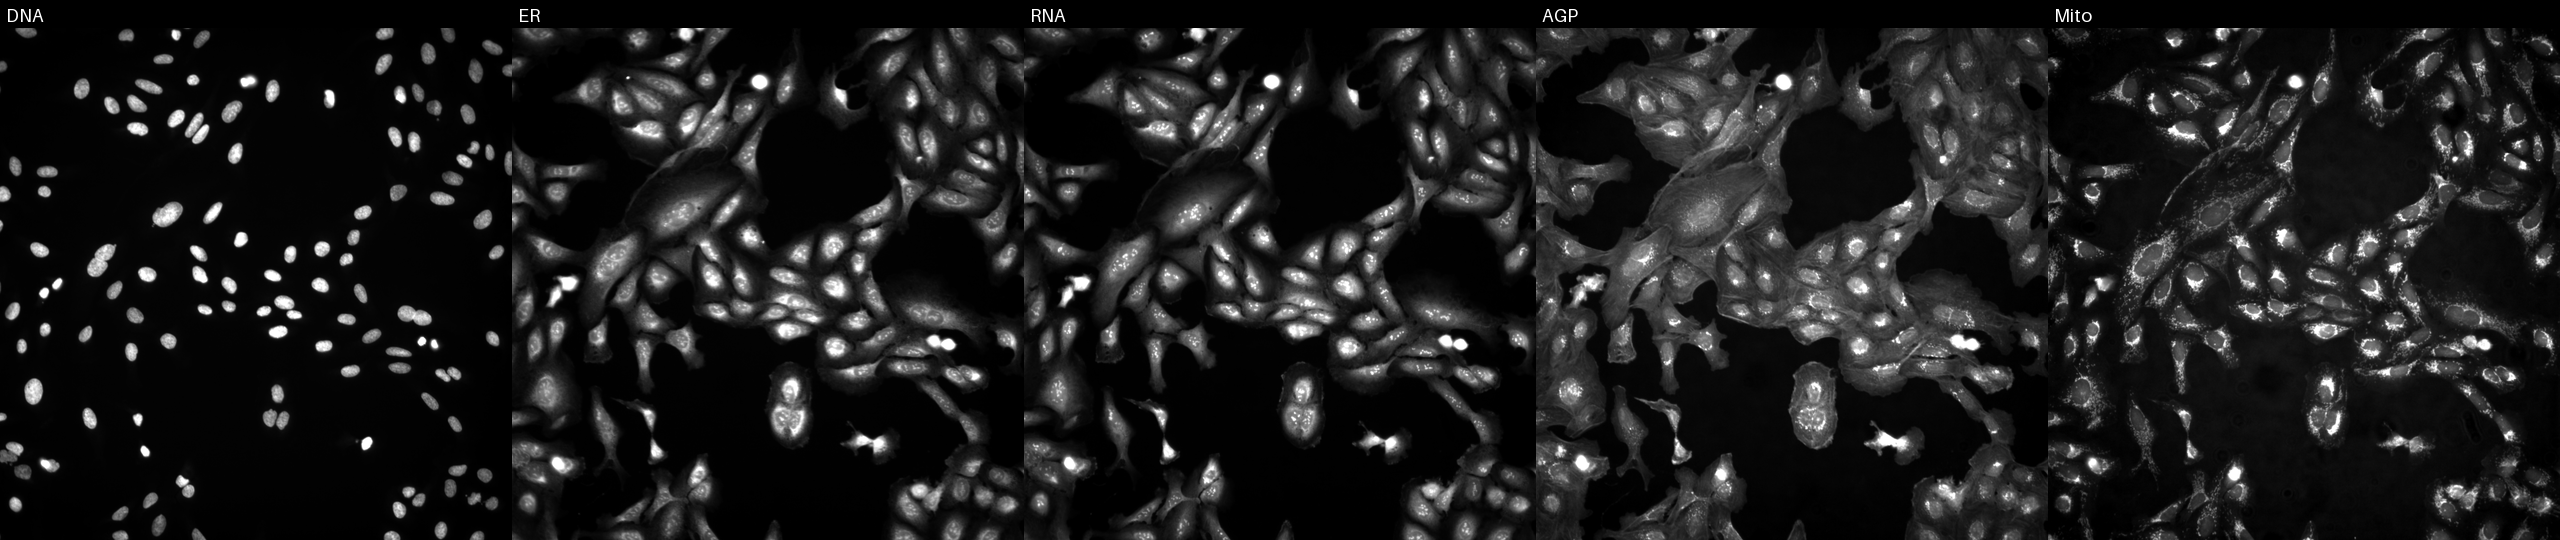
From left to right: Hoechst 33342, concanavalin A, SYTO 14, phalloidin and WGA, MitoTracker. U2OS osteosarcoma cells untreated (empty-well control). Cell Painting assay, JUMP-CP dataset. Source 4, plate BR00124793, well P05.